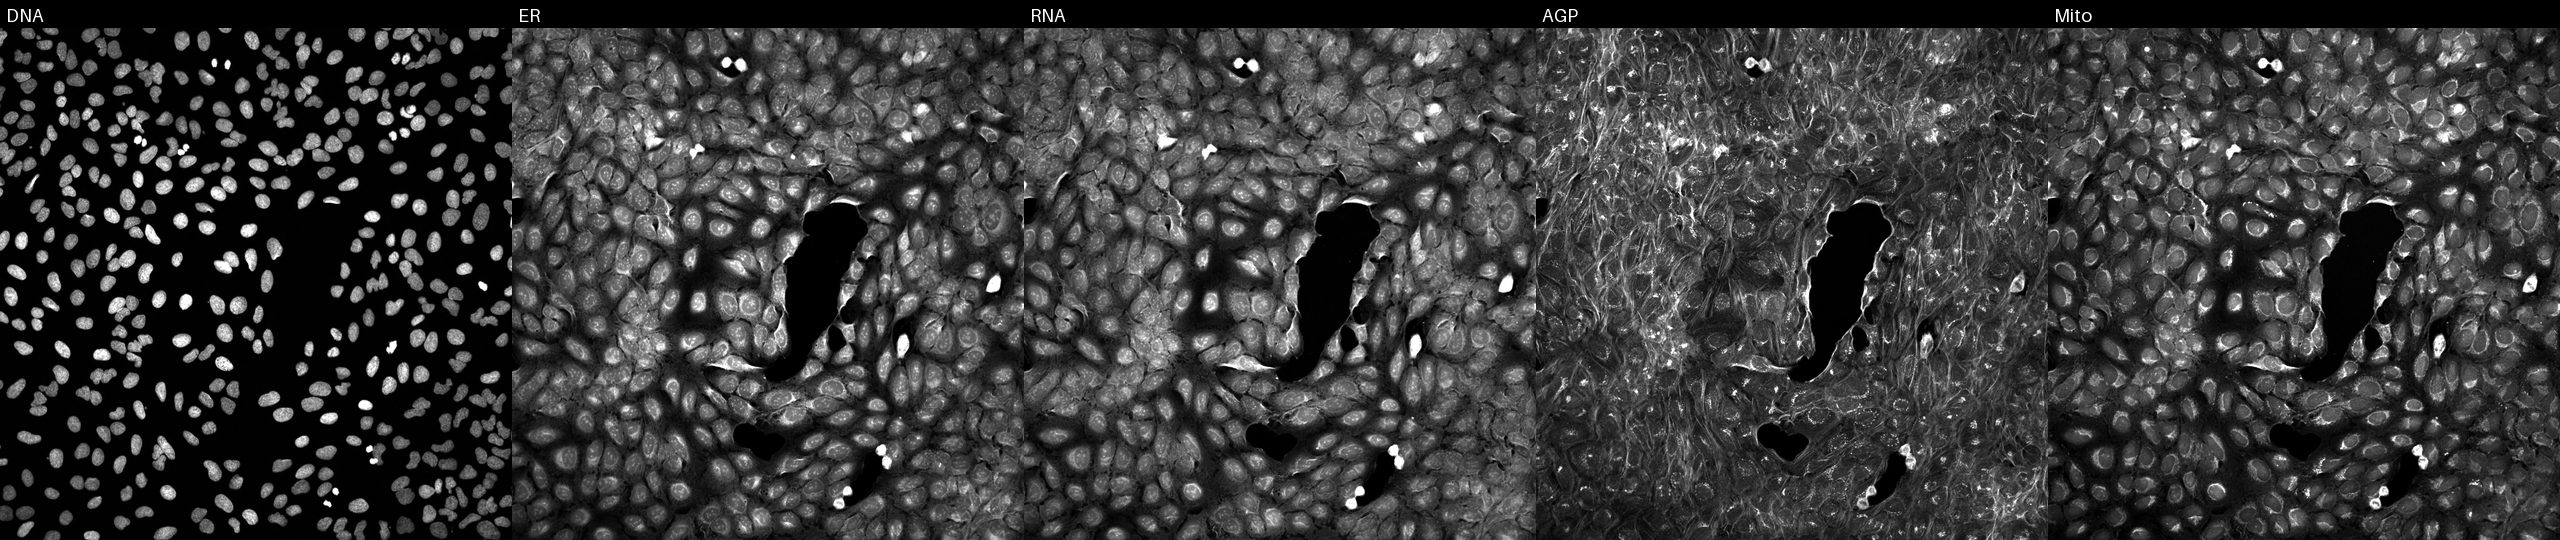
Channels (left→right): Hoechst 33342, concanavalin A, SYTO 14, phalloidin and WGA, MitoTracker. U2OS osteosarcoma cells treated with a small-molecule compound (JUMP id JCP2022_031327). Cell Painting assay, JUMP-CP dataset.